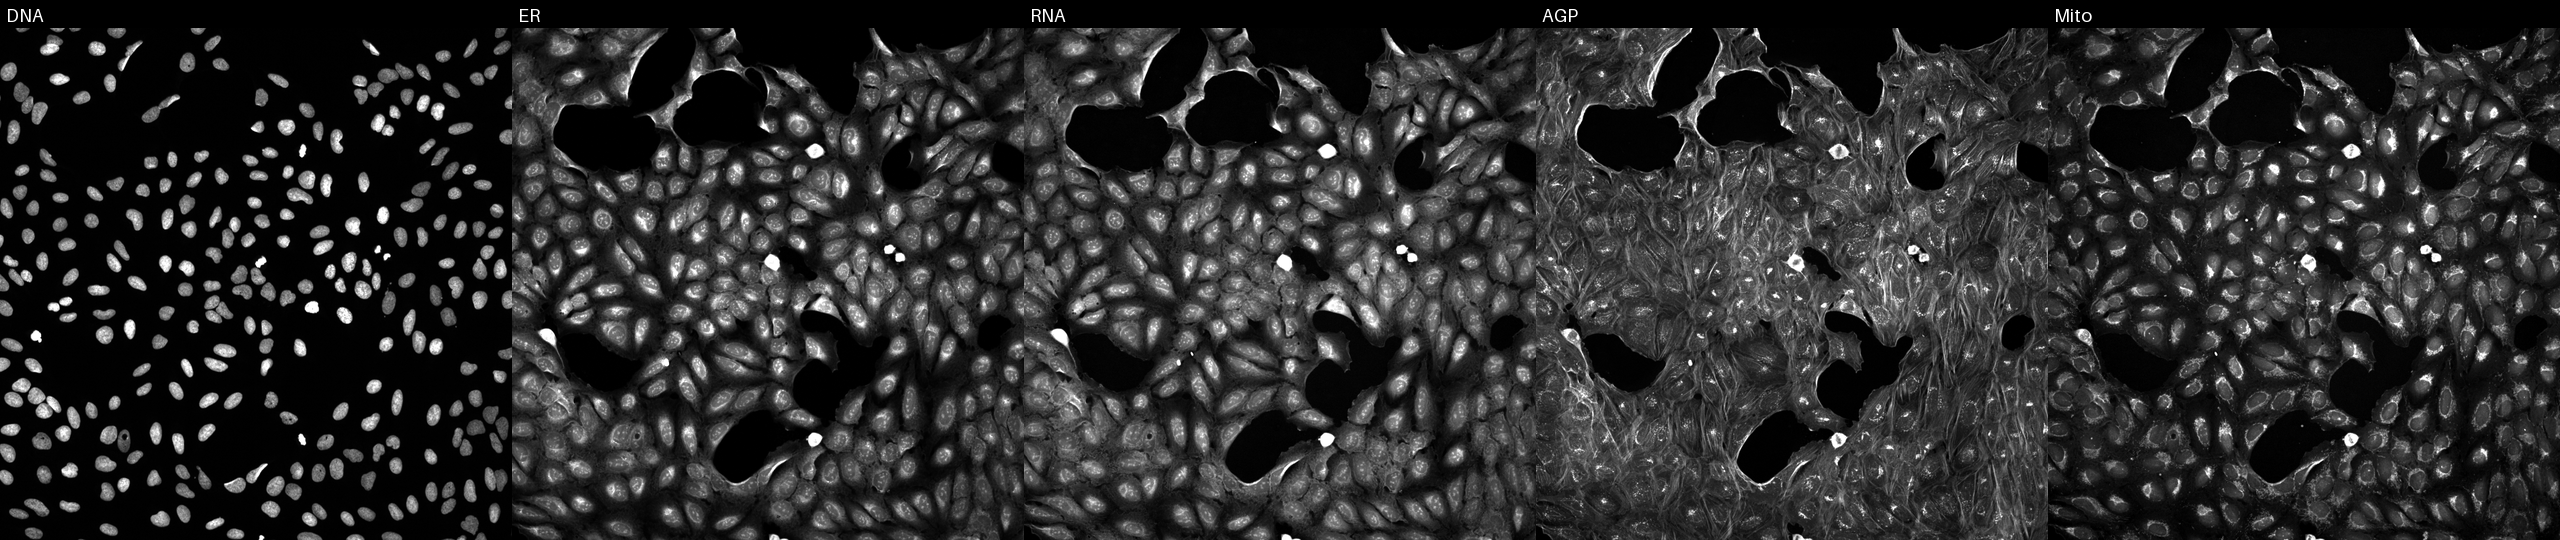
U2OS cells, Cell Painting assay, treated with a small-molecule compound (InChIKey TXUZVZSFRXZGTL-UHFFFAOYSA-N). Channels (left→right): Hoechst 33342, concanavalin A, SYTO 14, phalloidin and WGA, MitoTracker. Each panel is percentile-stretched 16-bit fluorescence. Source 5, plate ACPJUM032, well C15.